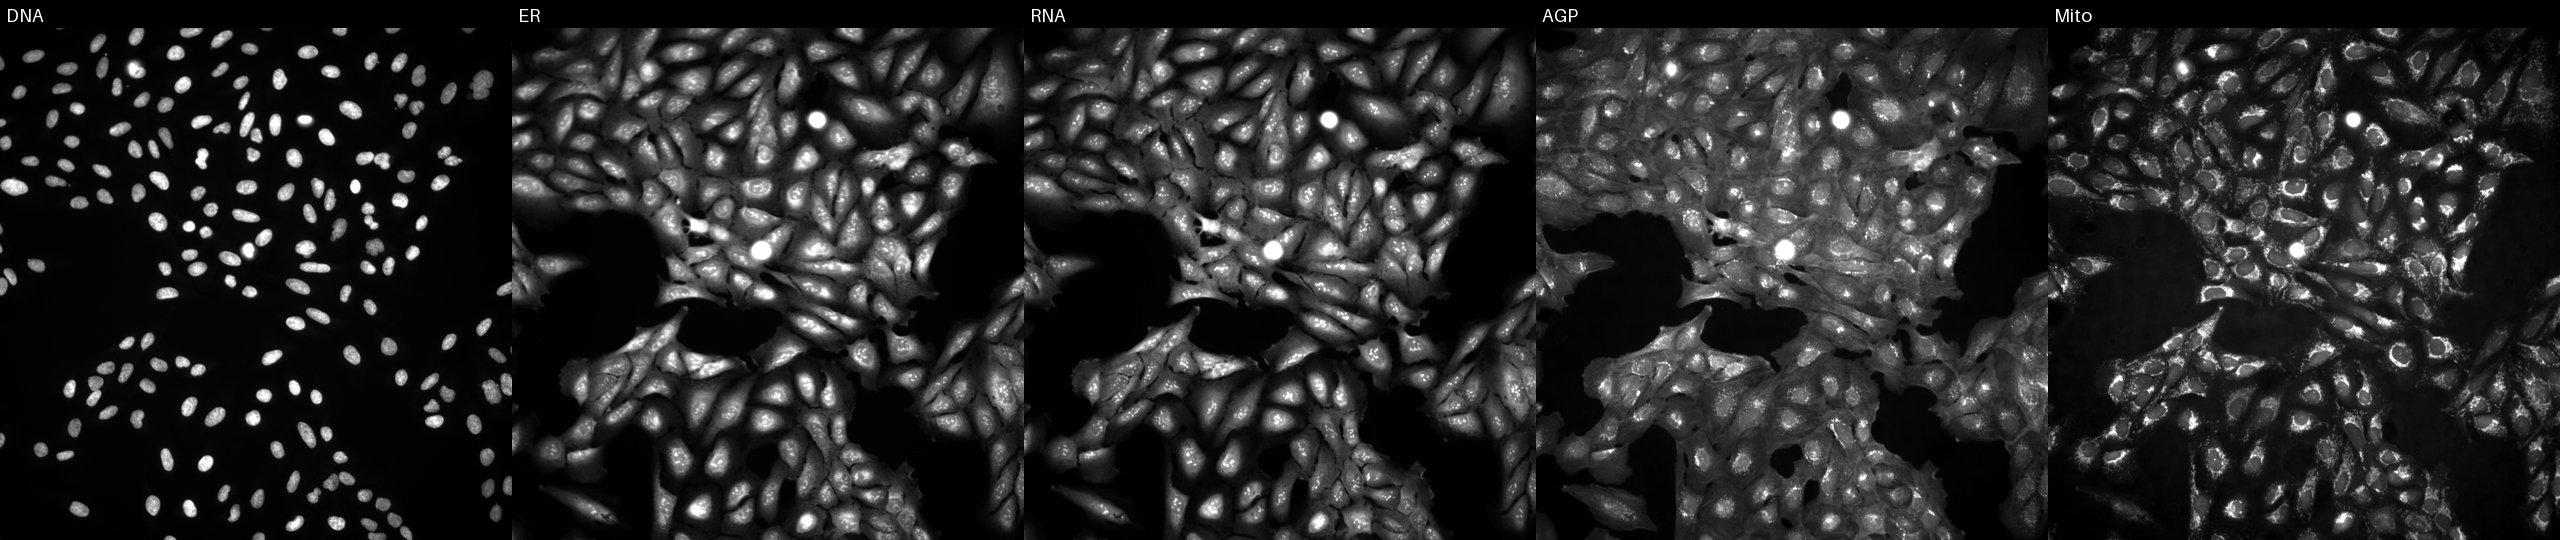
This image strip shows the five Cell Painting channels for a single field of U2OS cells untreated (empty-well control). The five panels, left to right, show DNA (nuclei); ER (endoplasmic reticulum); RNA (nucleoli and cytoplasmic RNA); AGP (actin cytoskeleton, Golgi, and plasma membrane); Mito (mitochondria).